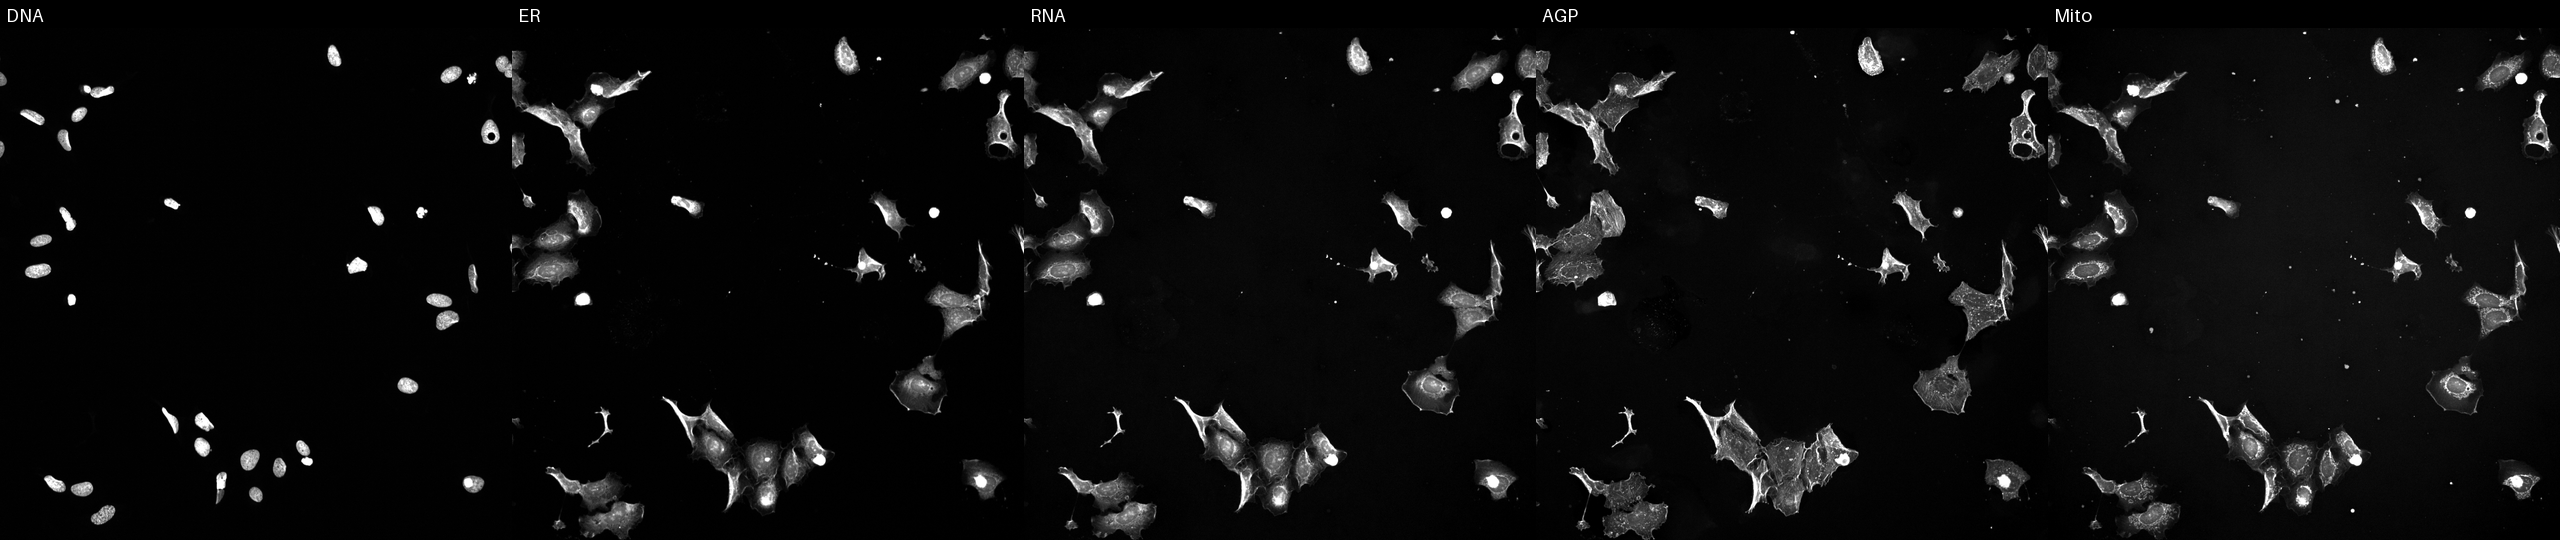
Five-channel Cell Painting image of U2OS cells treated with a small-molecule compound. From left to right: DNA (nuclei); ER (endoplasmic reticulum); RNA (nucleoli and cytoplasmic RNA); AGP (actin cytoskeleton, Golgi, and plasma membrane); Mito (mitochondria). Source 5, plate ACPJUM032, well G14.